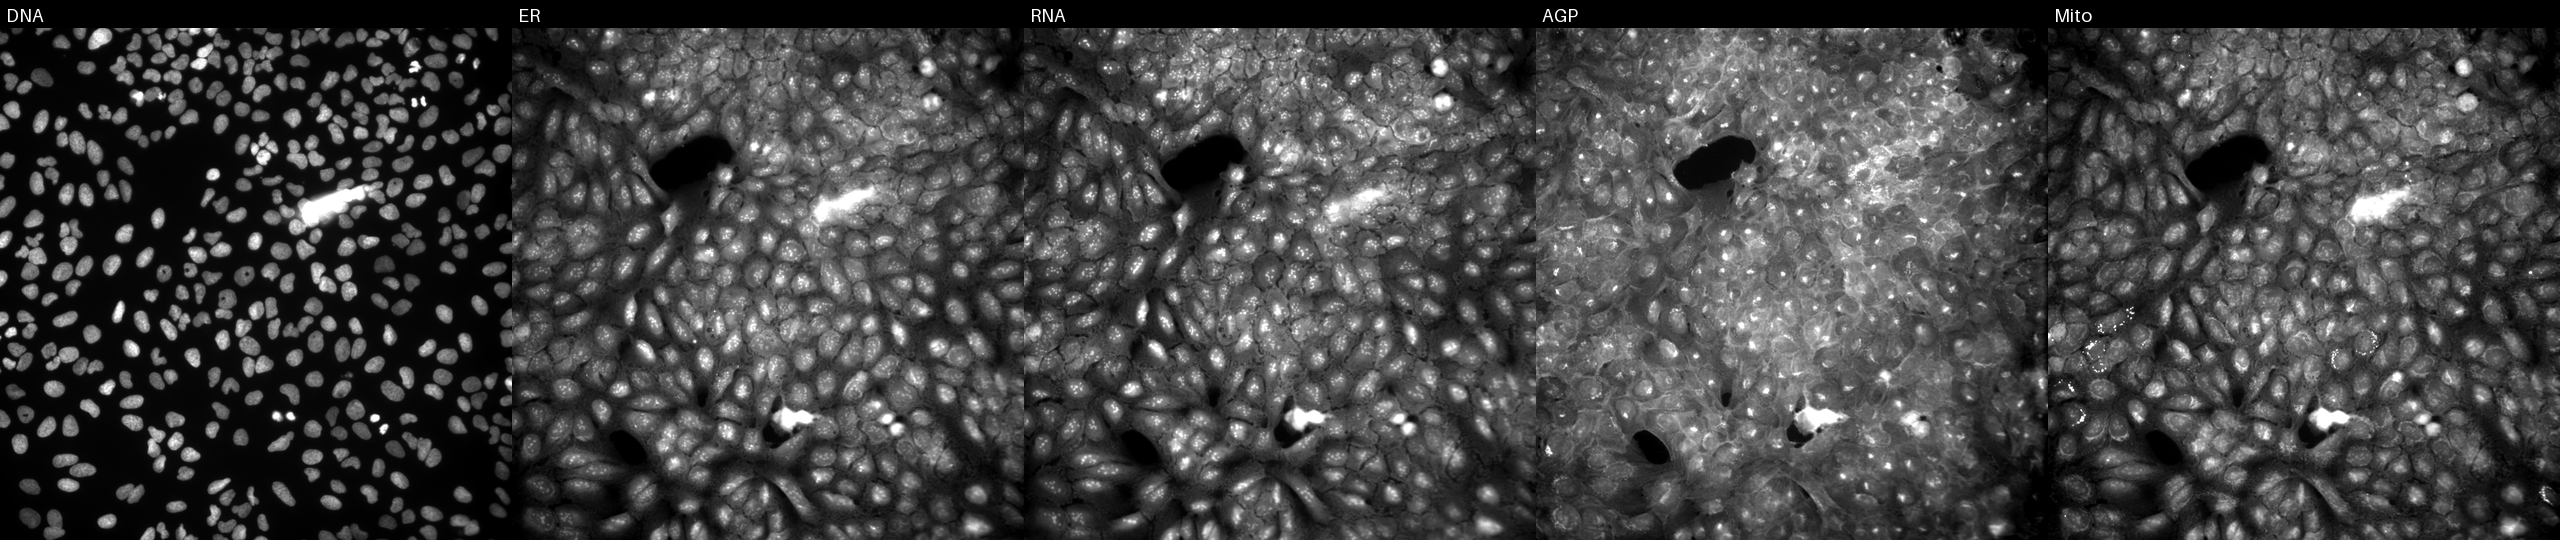
From left to right: DNA, ER, RNA, AGP, and Mito. U2OS osteosarcoma cells perturbed with a small-molecule compound (InChIKey TYXUHCSEWITPJD-UHFFFAOYSA-N). Cell Painting assay, JUMP-CP dataset. Source 9, plate GR00003381, well P36.